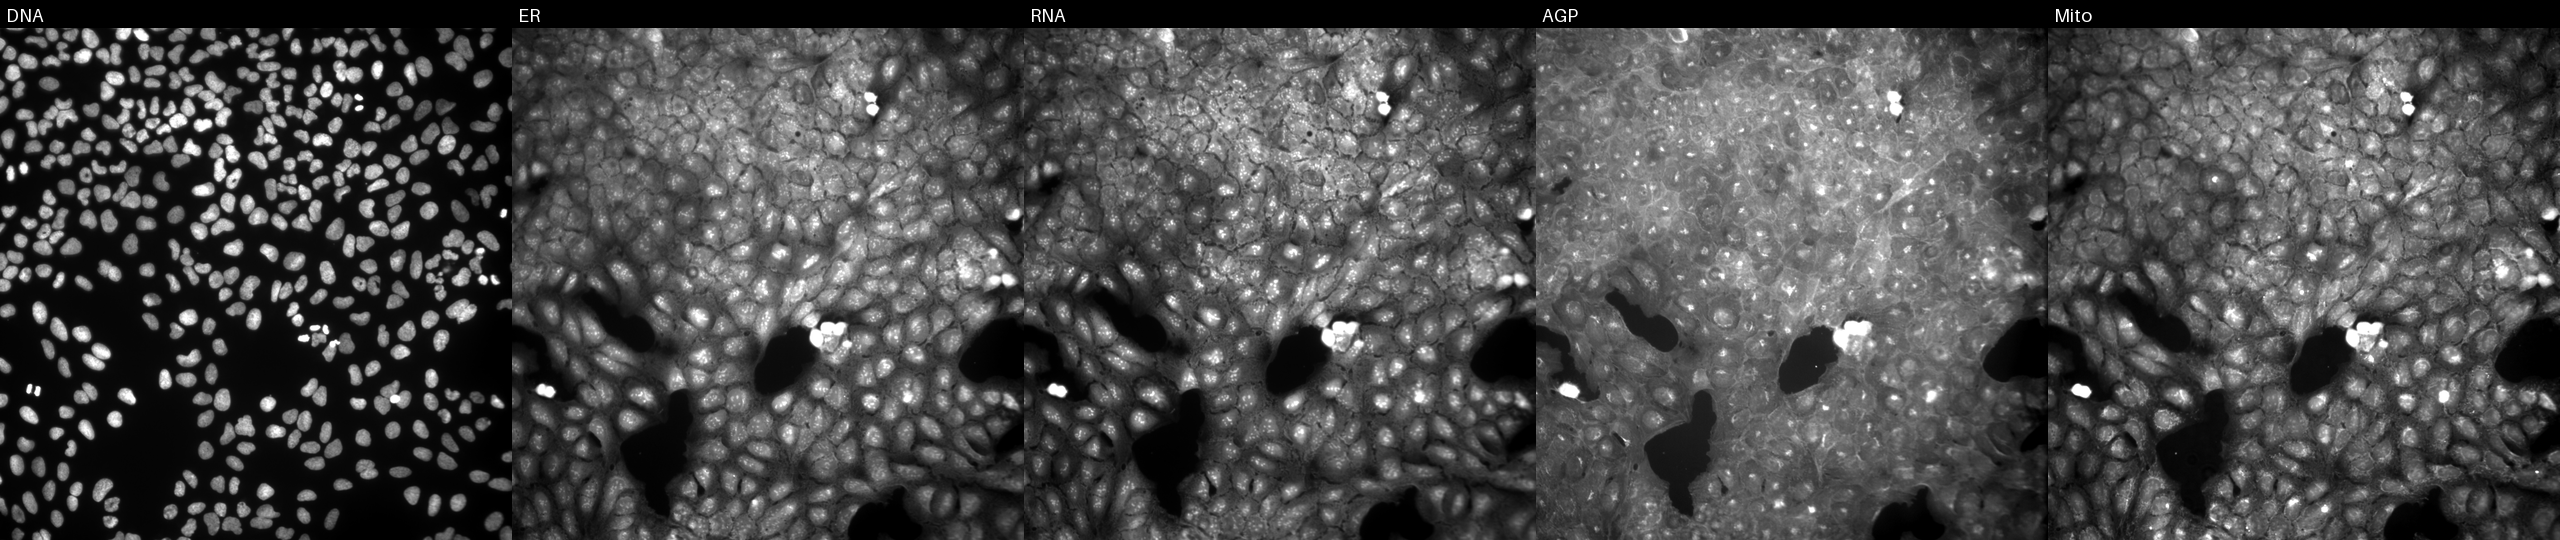
U2OS cells, Cell Painting assay, exposed to a small-molecule compound (InChIKey VCYCUECVHJJFIQ-UHFFFAOYSA-N) (JUMP id JCP2022_093142). Panels show, left to right, DNA, ER, RNA, AGP, and Mito. Each panel is percentile-stretched 16-bit fluorescence.